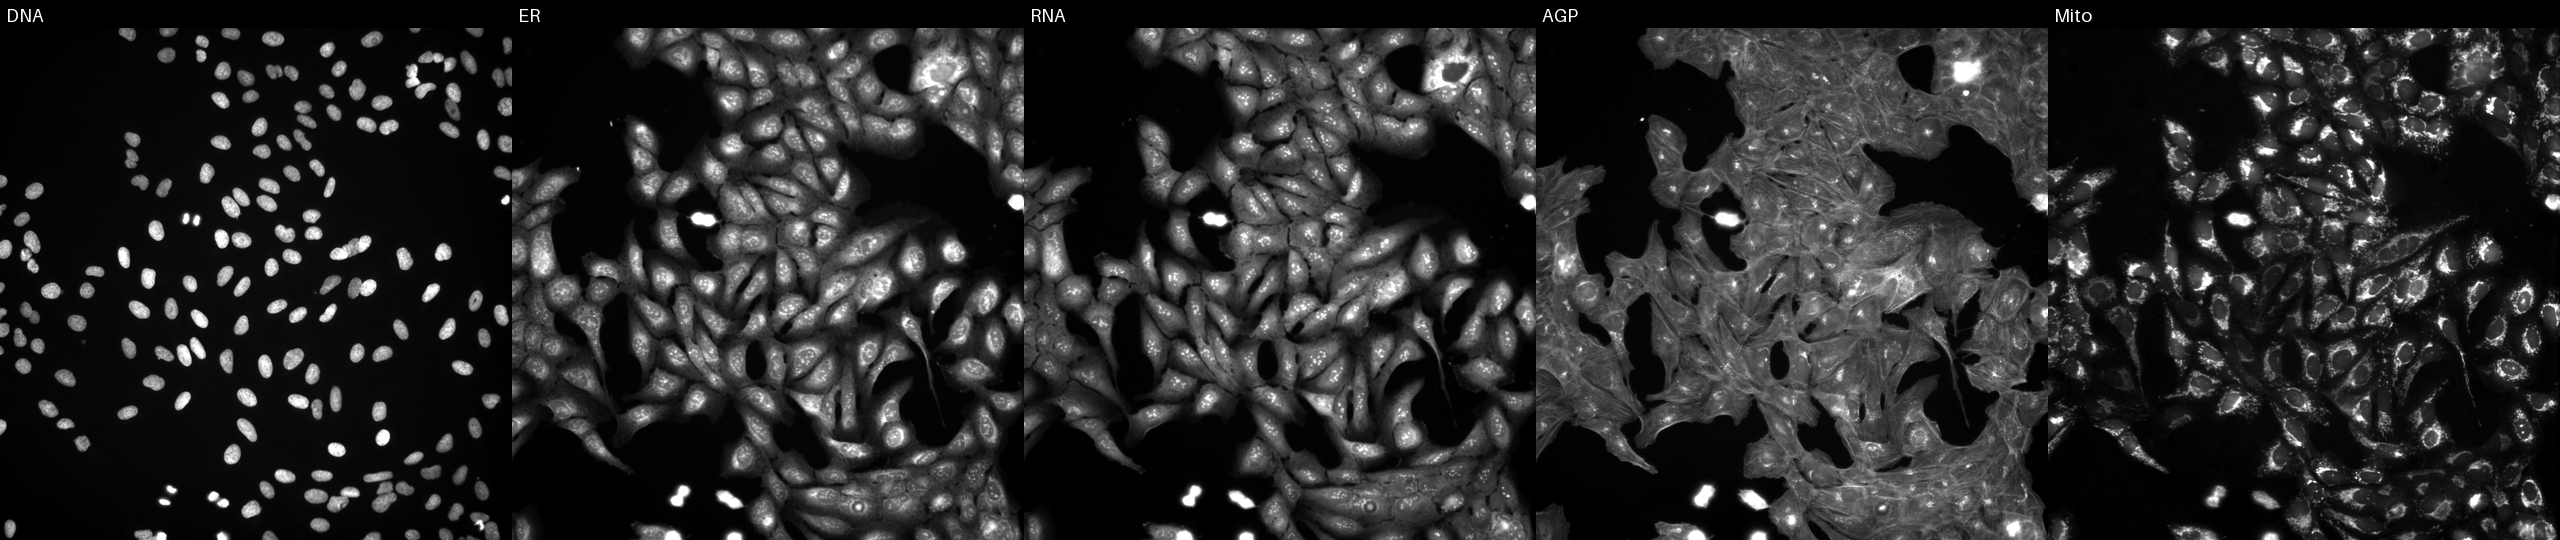
This image strip shows the five Cell Painting channels for a single field of U2OS cells perturbed with a small-molecule compound (InChIKey FPVKHBSQESCIEP-UHFFFAOYSA-N) (JUMP id JCP2022_022191). Channels (left→right): DNA, ER, RNA, AGP, and Mito.